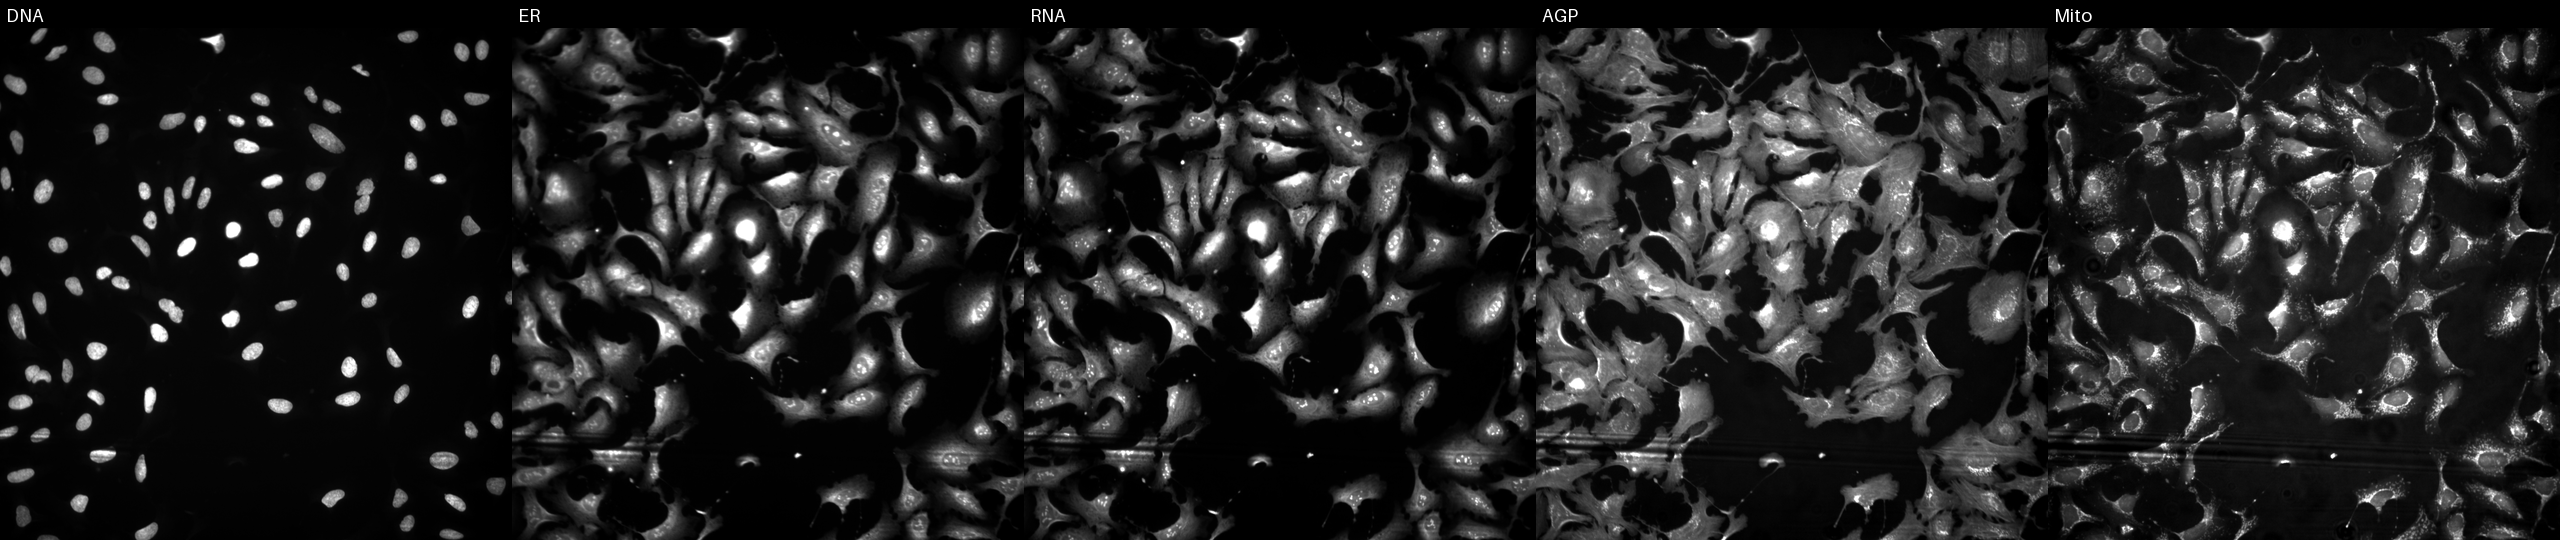
Five-channel Cell Painting image of U2OS cells transduced with an ORF construct for UCK2. Channels (left→right): DNA, ER, RNA, AGP, and Mito.